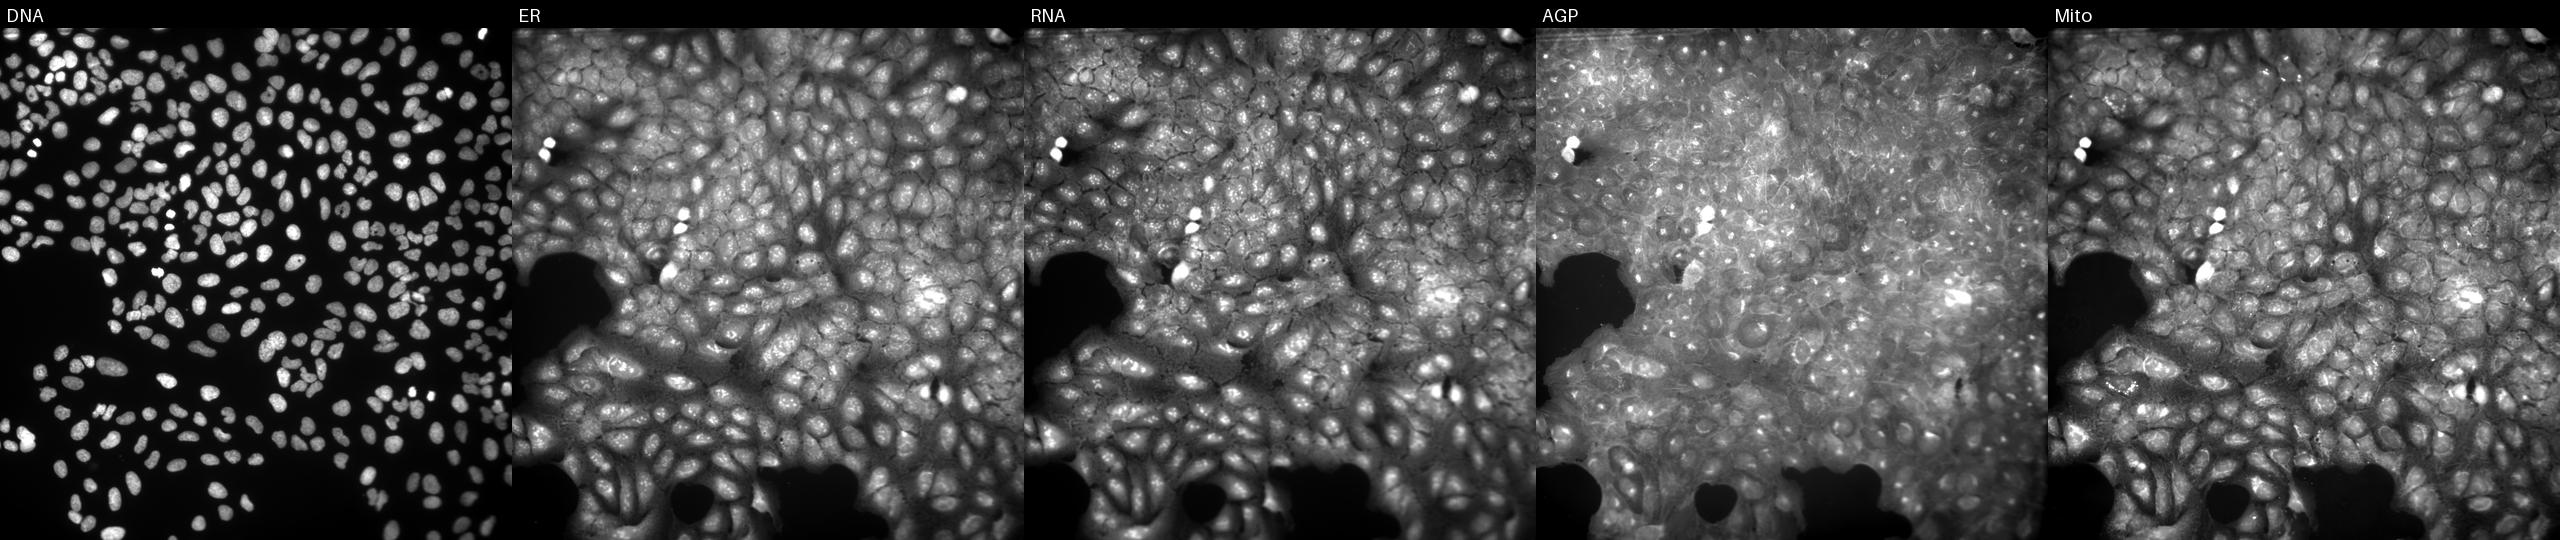
This image strip shows the five Cell Painting channels for a single field of U2OS cells perturbed with a small-molecule compound (JUMP id JCP2022_008337). Panels show, left to right, Hoechst 33342, concanavalin A, SYTO 14, phalloidin and WGA, MitoTracker.